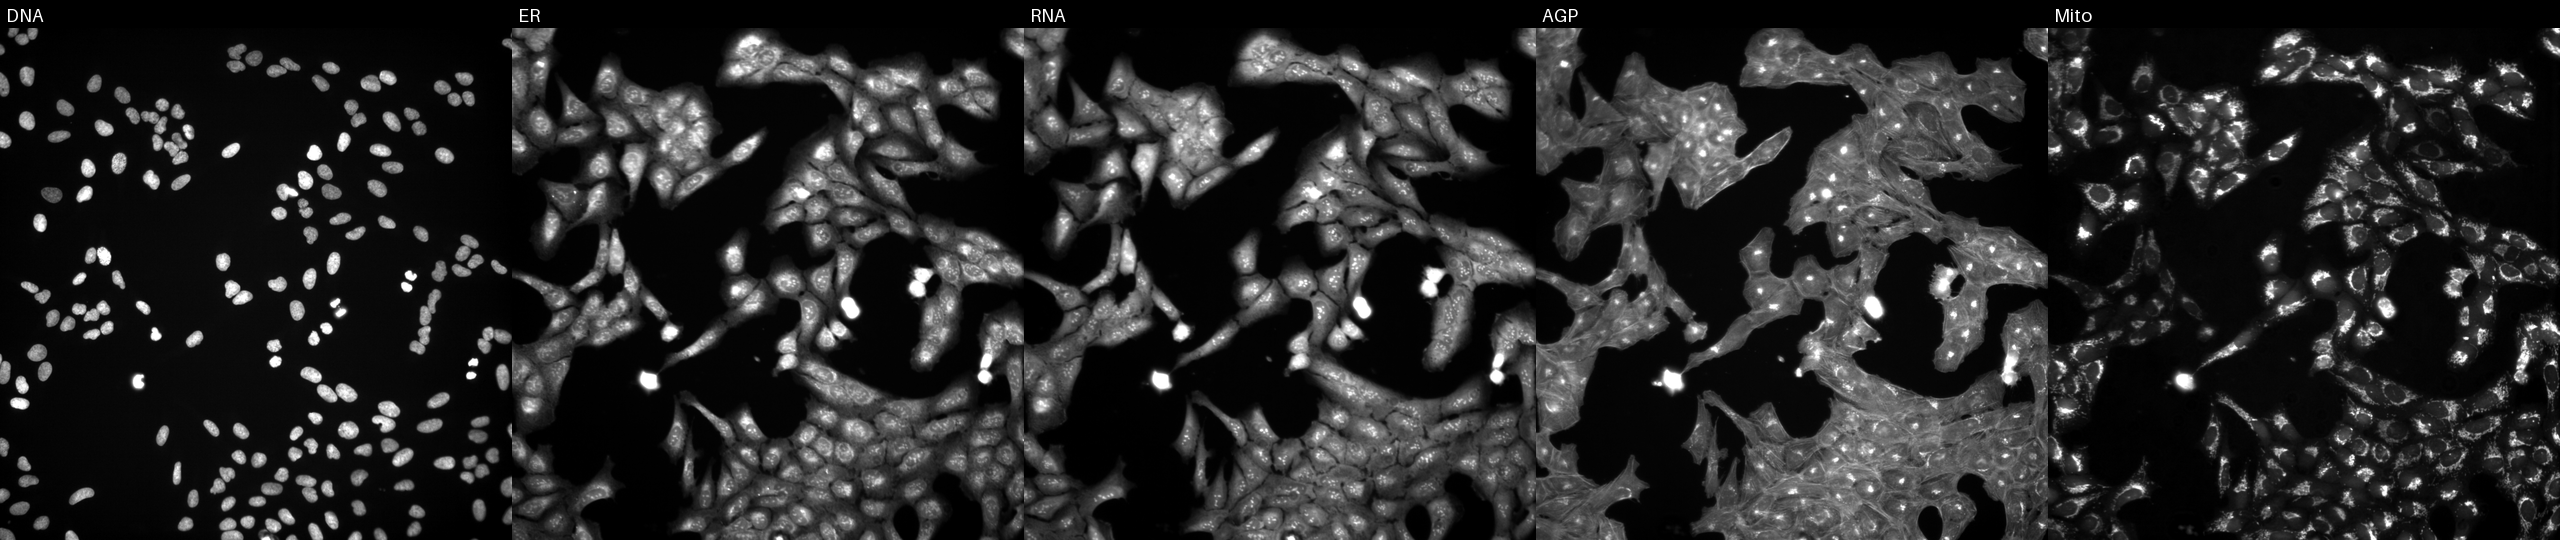
Five-channel Cell Painting image of U2OS cells perturbed with a small-molecule compound (InChIKey UCAGLBKTLXCODC-UHFFFAOYSA-N). Channels (left→right): DNA (nuclei); ER (endoplasmic reticulum); RNA (nucleoli and cytoplasmic RNA); AGP (actin cytoskeleton, Golgi, and plasma membrane); Mito (mitochondria). Source 3, plate JCPQC051, well K03.